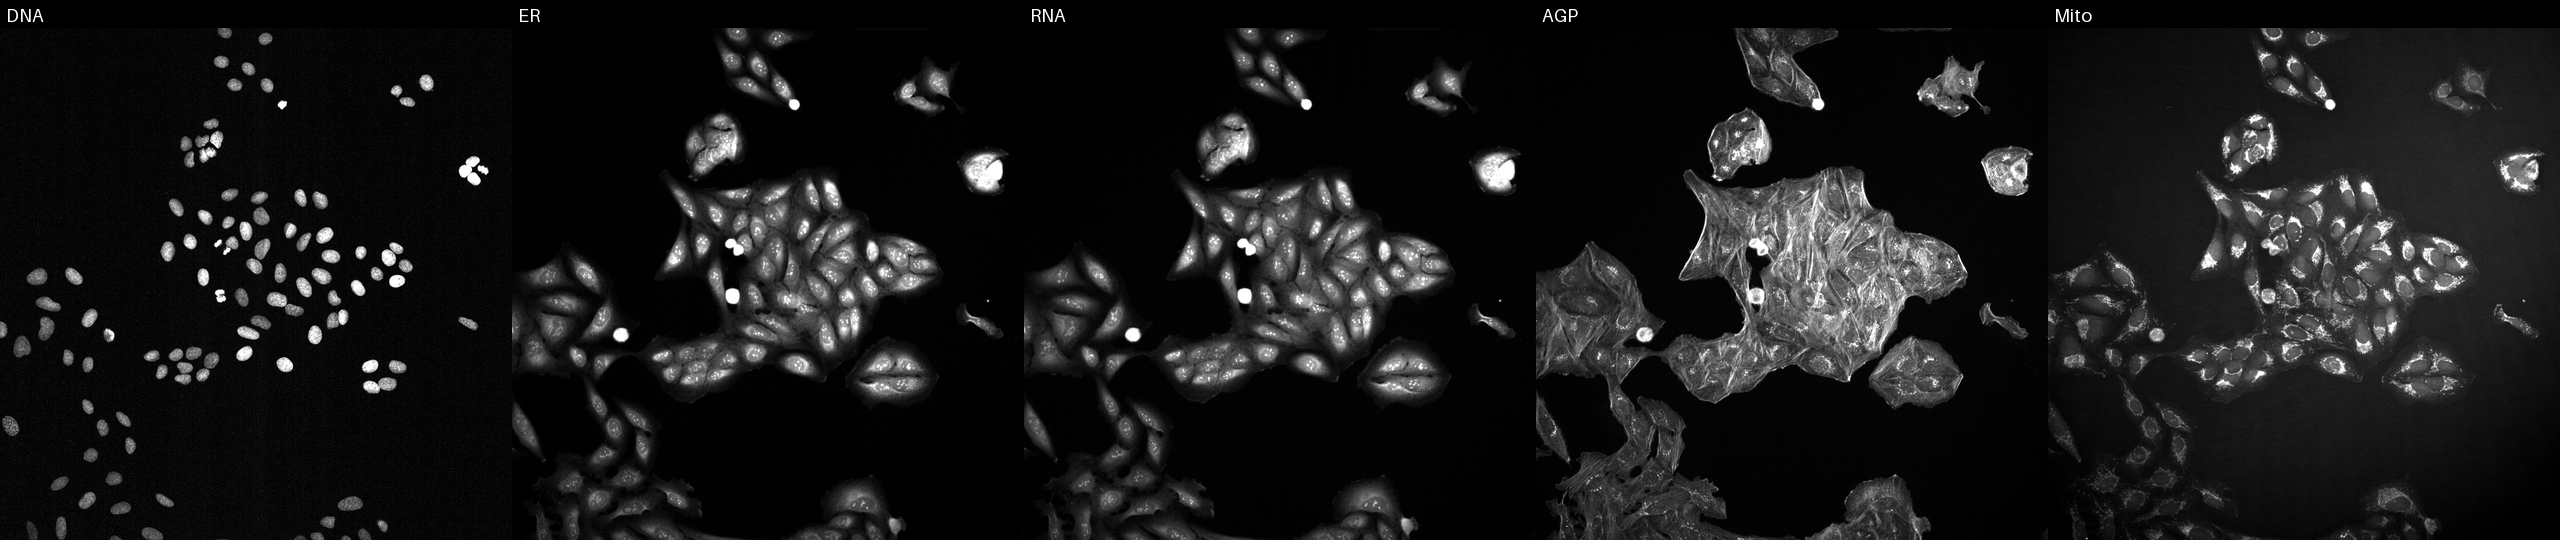
U2OS cells, Cell Painting assay, treated with DMSO vehicle only (negative control) (JUMP id JCP2022_033924). The five panels, left to right, show Hoechst 33342, concanavalin A, SYTO 14, phalloidin and WGA, MitoTracker. Each panel is percentile-stretched 16-bit fluorescence. Source 2, plate 1053599503, well A20.